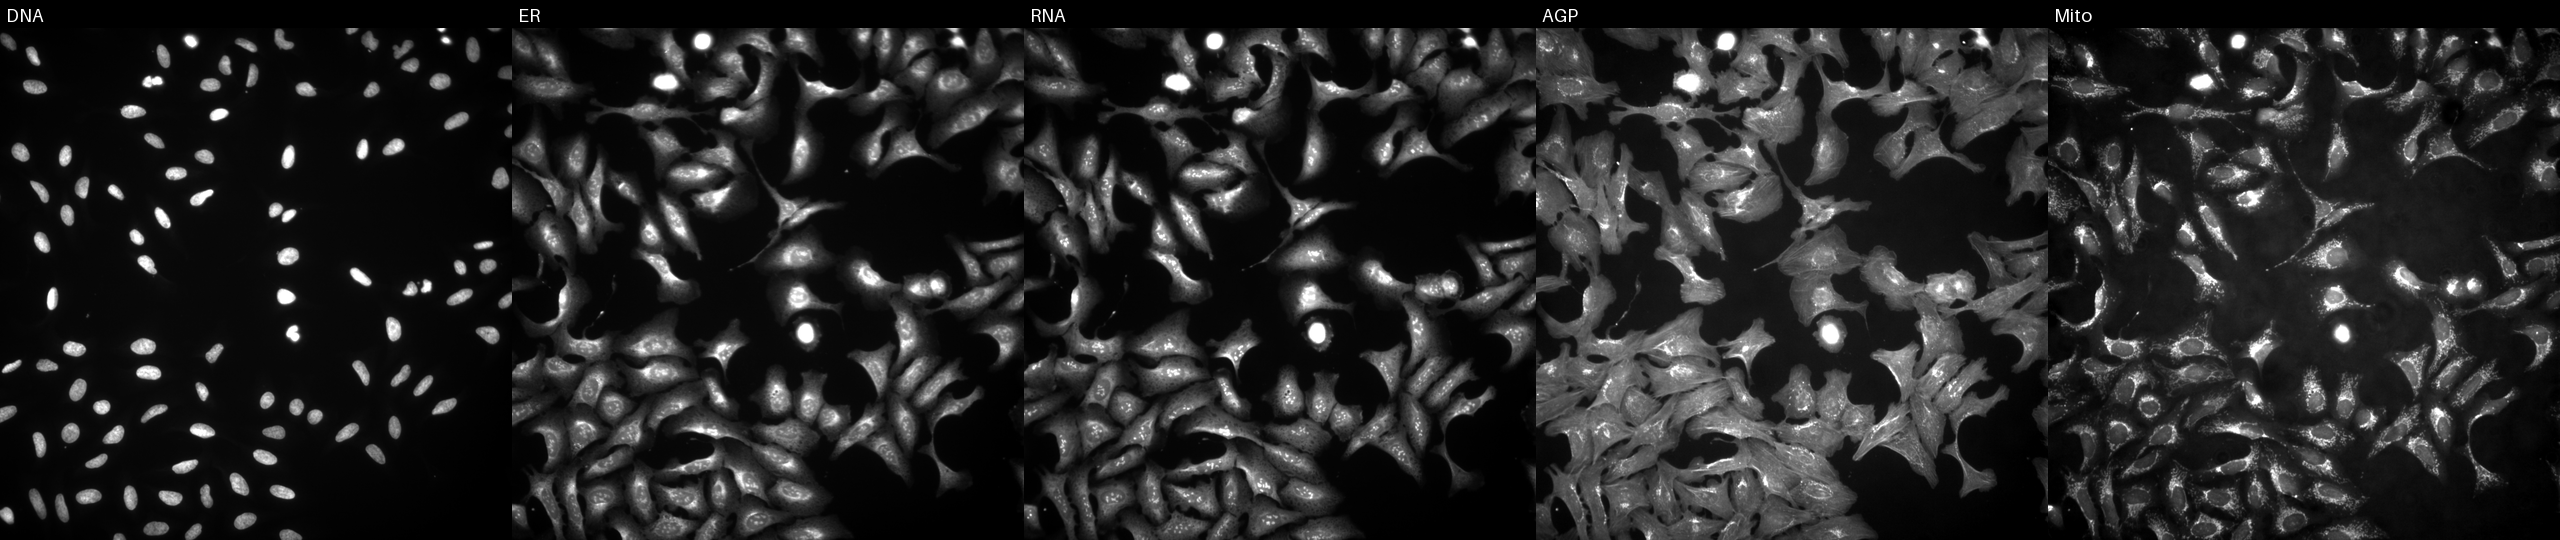
This image strip shows the five Cell Painting channels for a single field of U2OS cells with RAC2 overexpressed (ORF) (JUMP id JCP2022_906397). Panels show, left to right, DNA, ER, RNA, AGP, and Mito. Source 4, plate BR00123509, well D16.